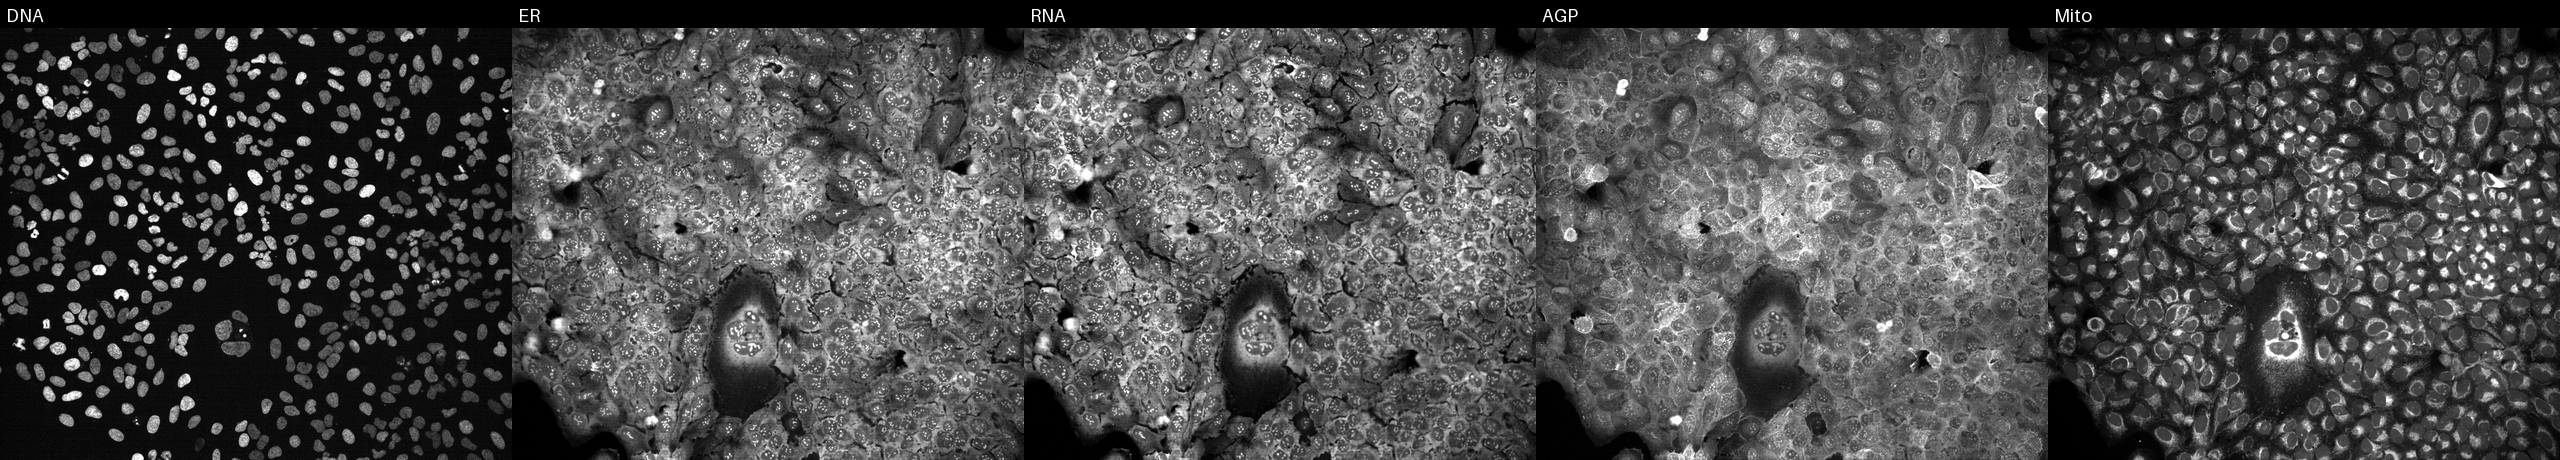
This image strip shows the five Cell Painting channels for a single field of U2OS cells with MIOX knocked out by CRISPR (JUMP id JCP2022_804180). From left to right: DNA, ER, RNA, AGP, and Mito.